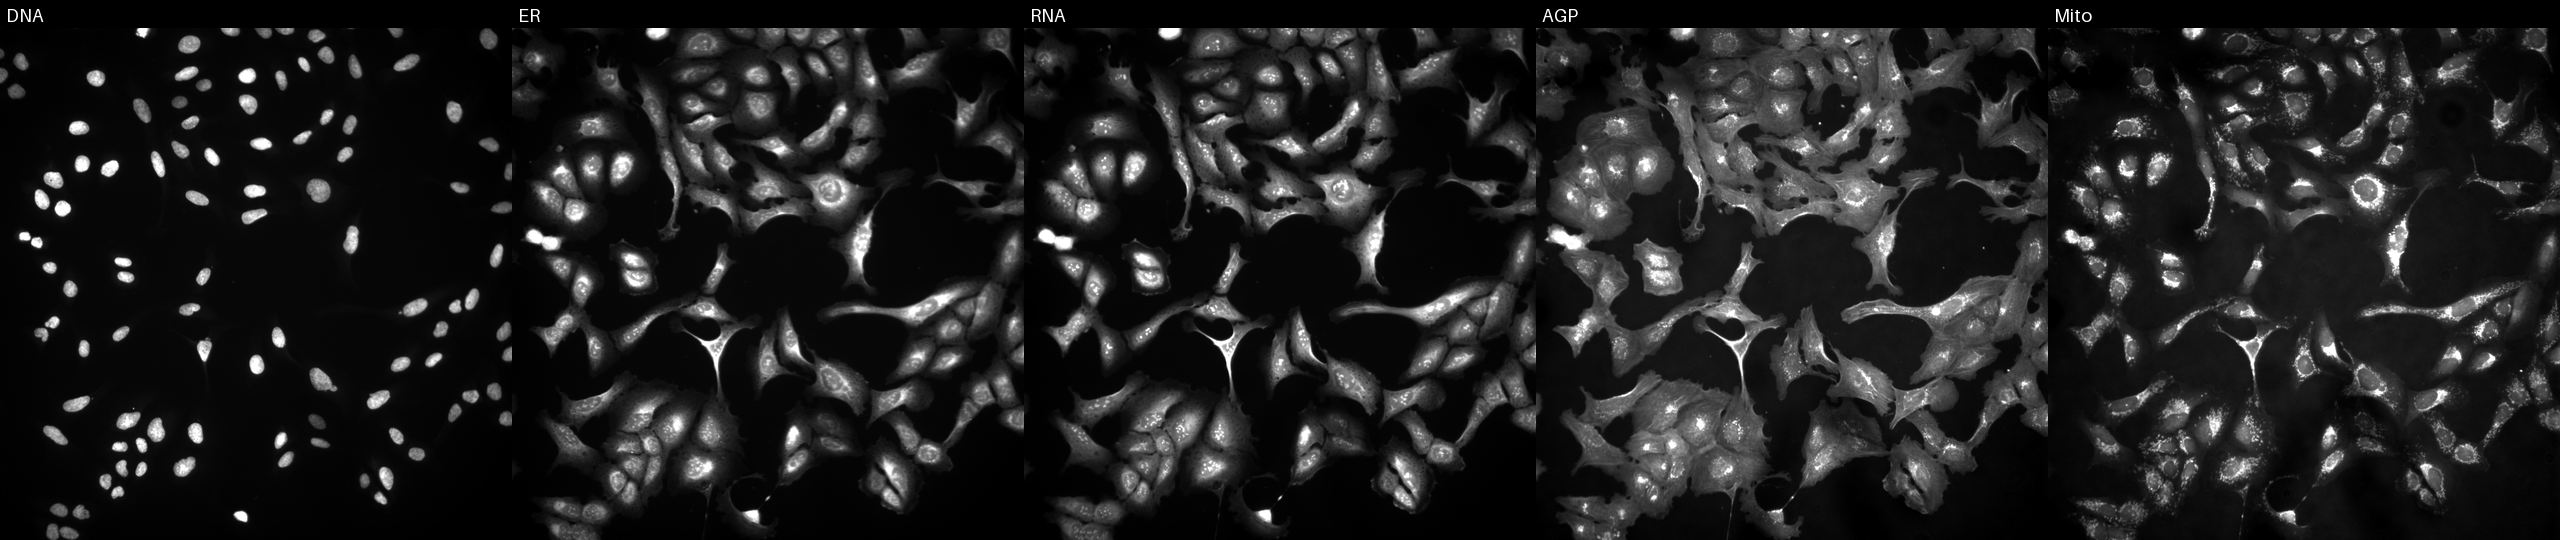
This image strip shows the five Cell Painting channels for a single field of U2OS cells transduced with an ORF construct for DHRS4L2. The five panels, left to right, show DNA, ER, RNA, AGP, and Mito.